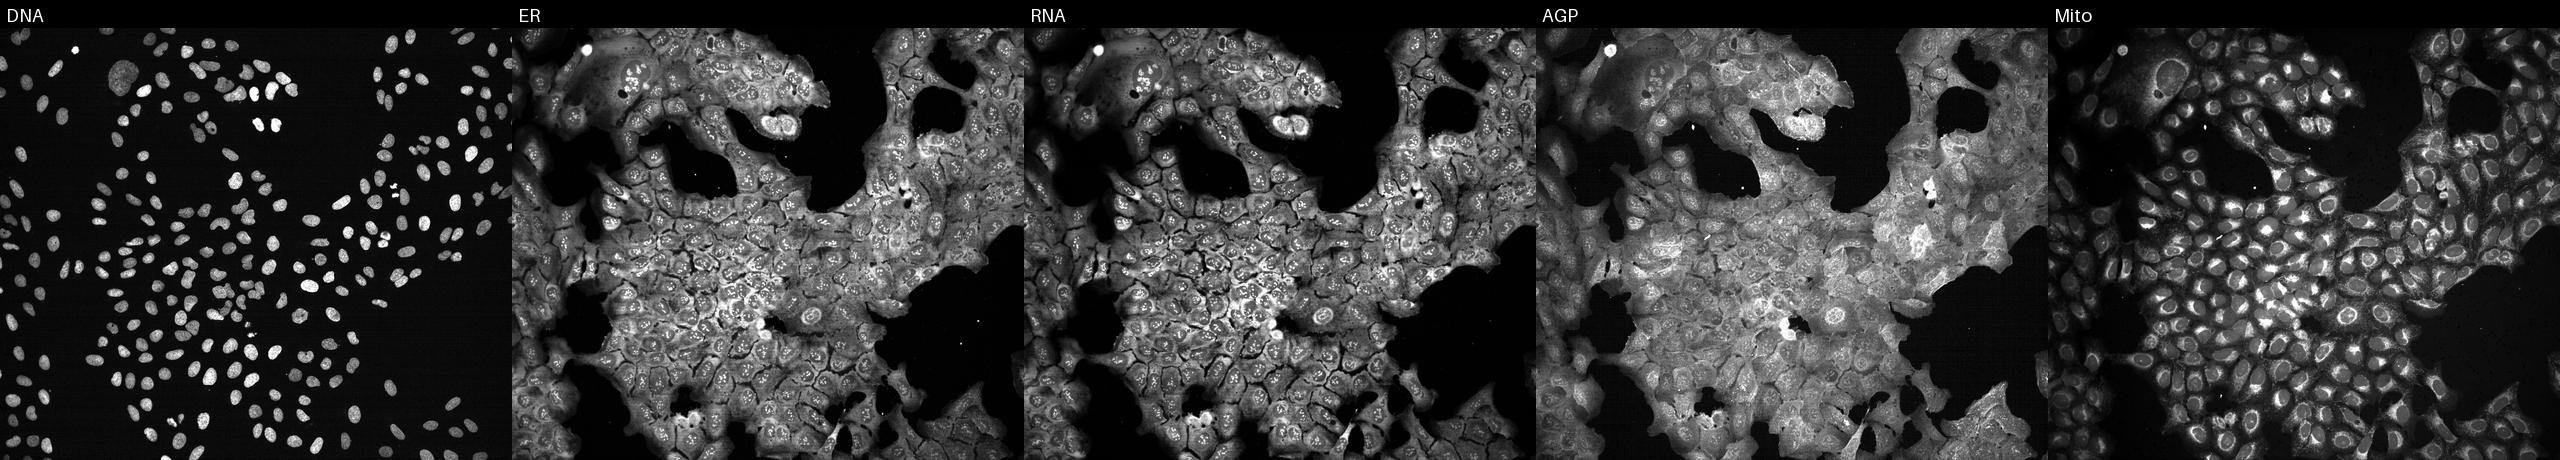
Five-channel Cell Painting image of U2OS cells with CYP26A1 knocked out by CRISPR (JUMP id JCP2022_801627). The five panels, left to right, show Hoechst 33342, concanavalin A, SYTO 14, phalloidin and WGA, MitoTracker. Source 13, plate CP-CC9-R2-02, well L21.